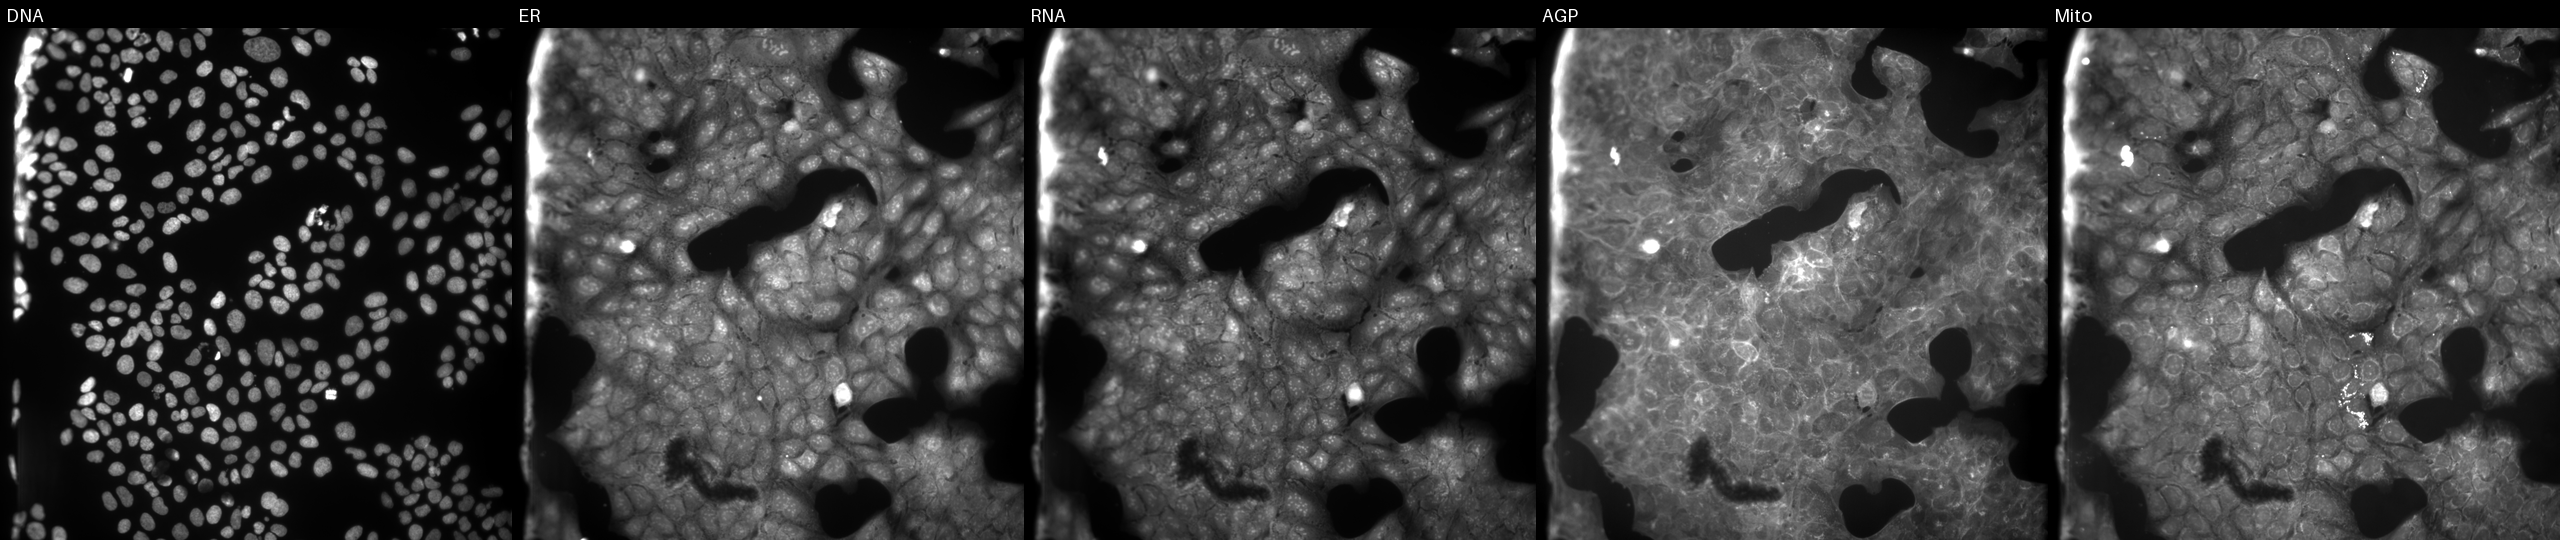
This image strip shows the five Cell Painting channels for a single field of U2OS cells perturbed with a small-molecule compound. The five panels, left to right, show DNA, ER, RNA, AGP, and Mito.